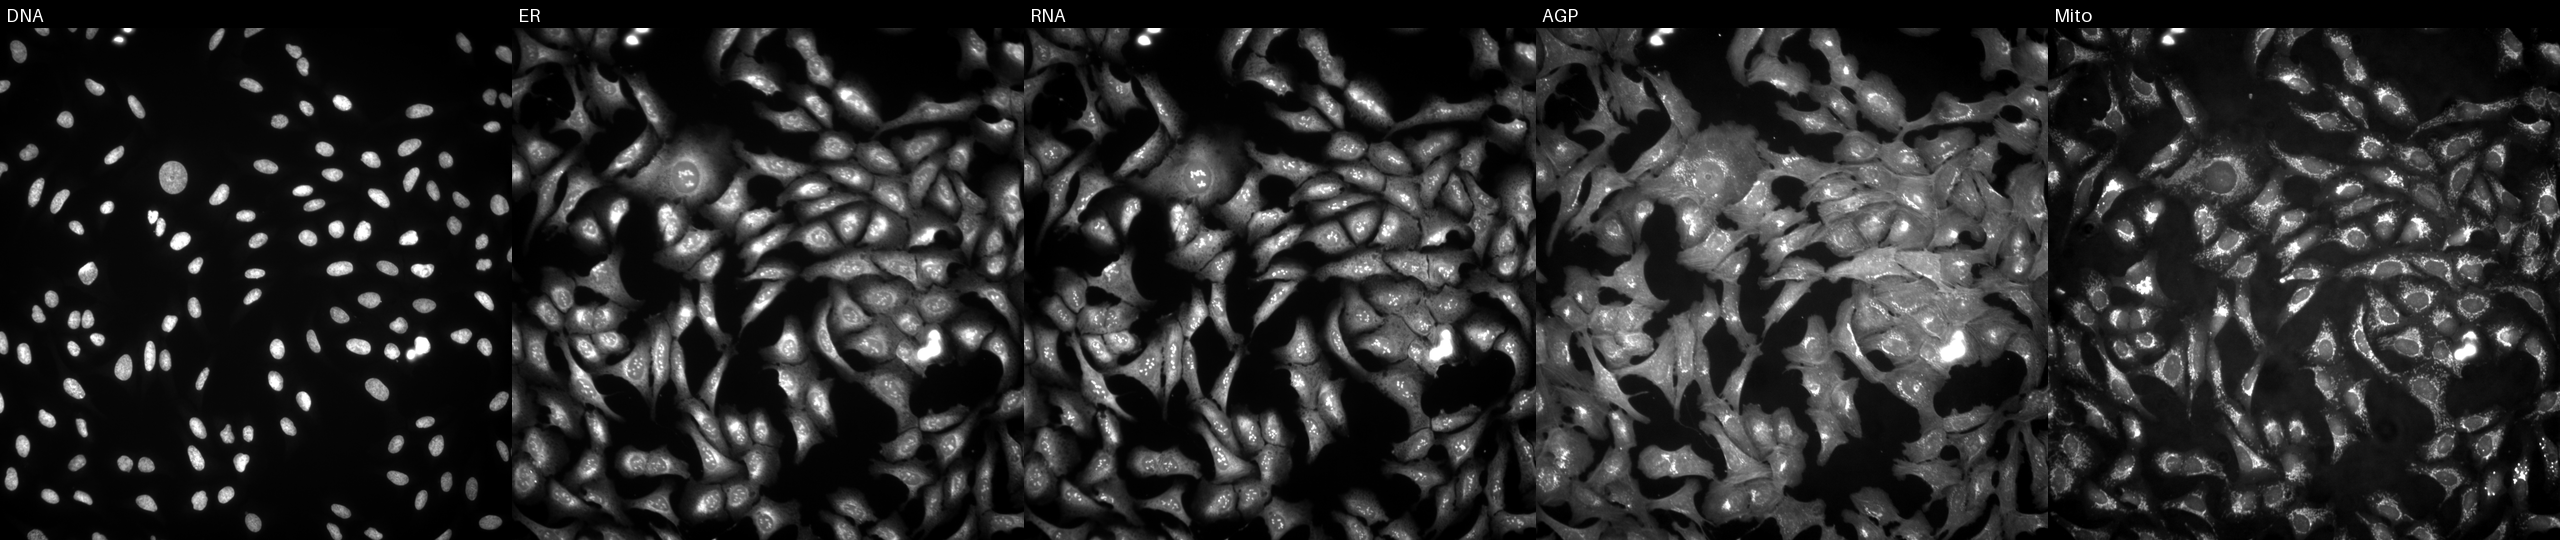
This image strip shows the five Cell Painting channels for a single field of U2OS cells transduced with an ORF construct for ATCAY. Channels (left→right): Hoechst 33342, concanavalin A, SYTO 14, phalloidin and WGA, MitoTracker.